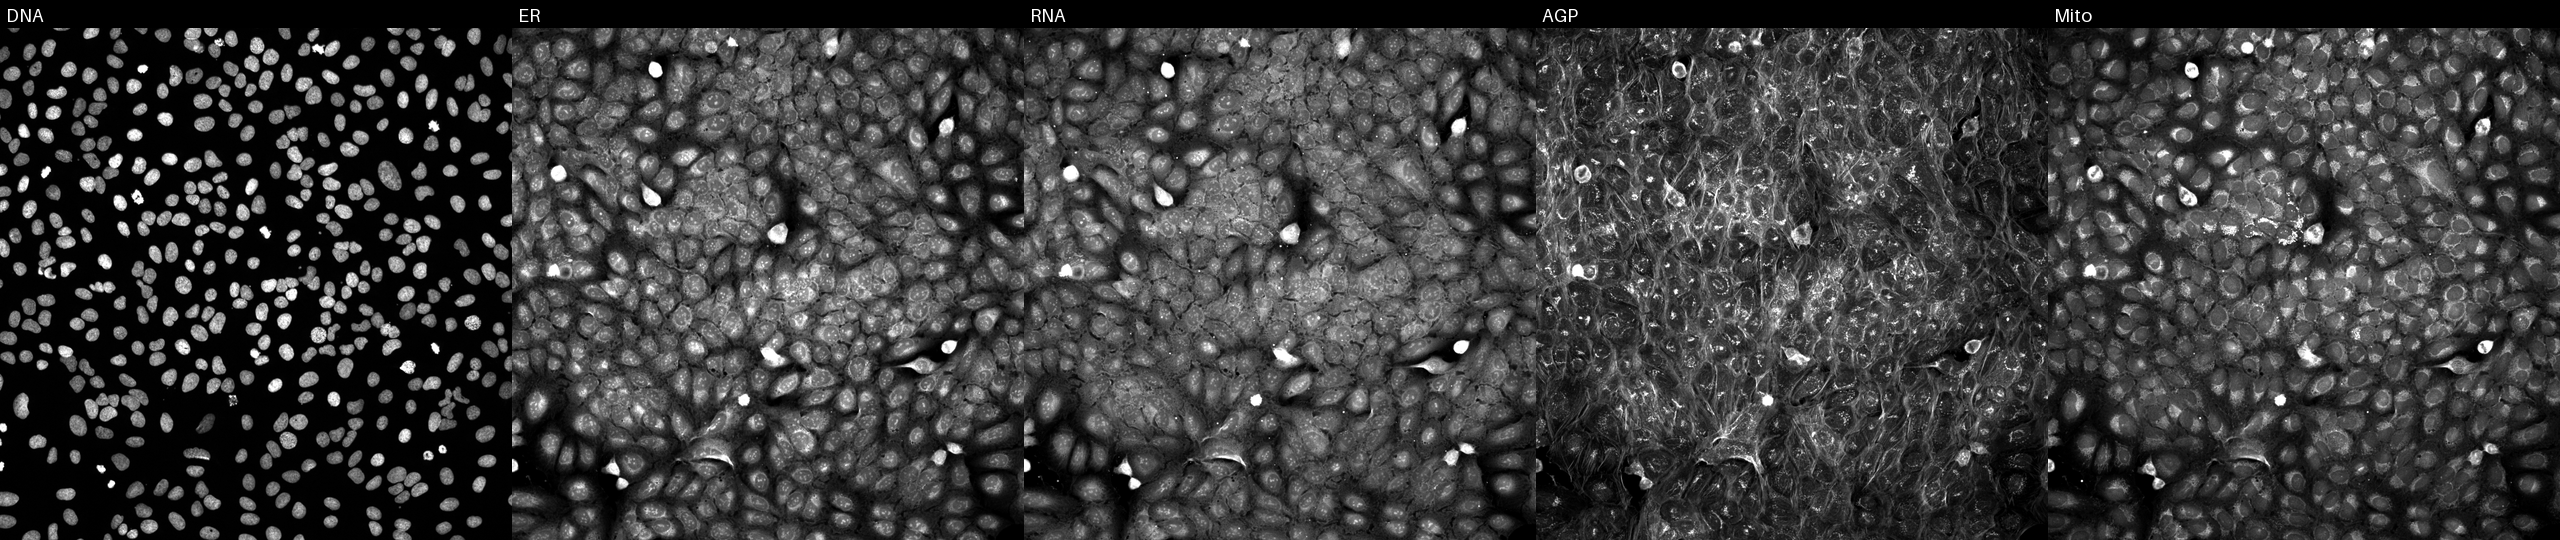
U2OS cells, Cell Painting assay, perturbed with a small-molecule compound (InChIKey LNFZRMDSZJCZTG-UHFFFAOYSA-N) (JUMP id JCP2022_050516). From left to right: DNA, ER, RNA, AGP, and Mito. Each panel is percentile-stretched 16-bit fluorescence.